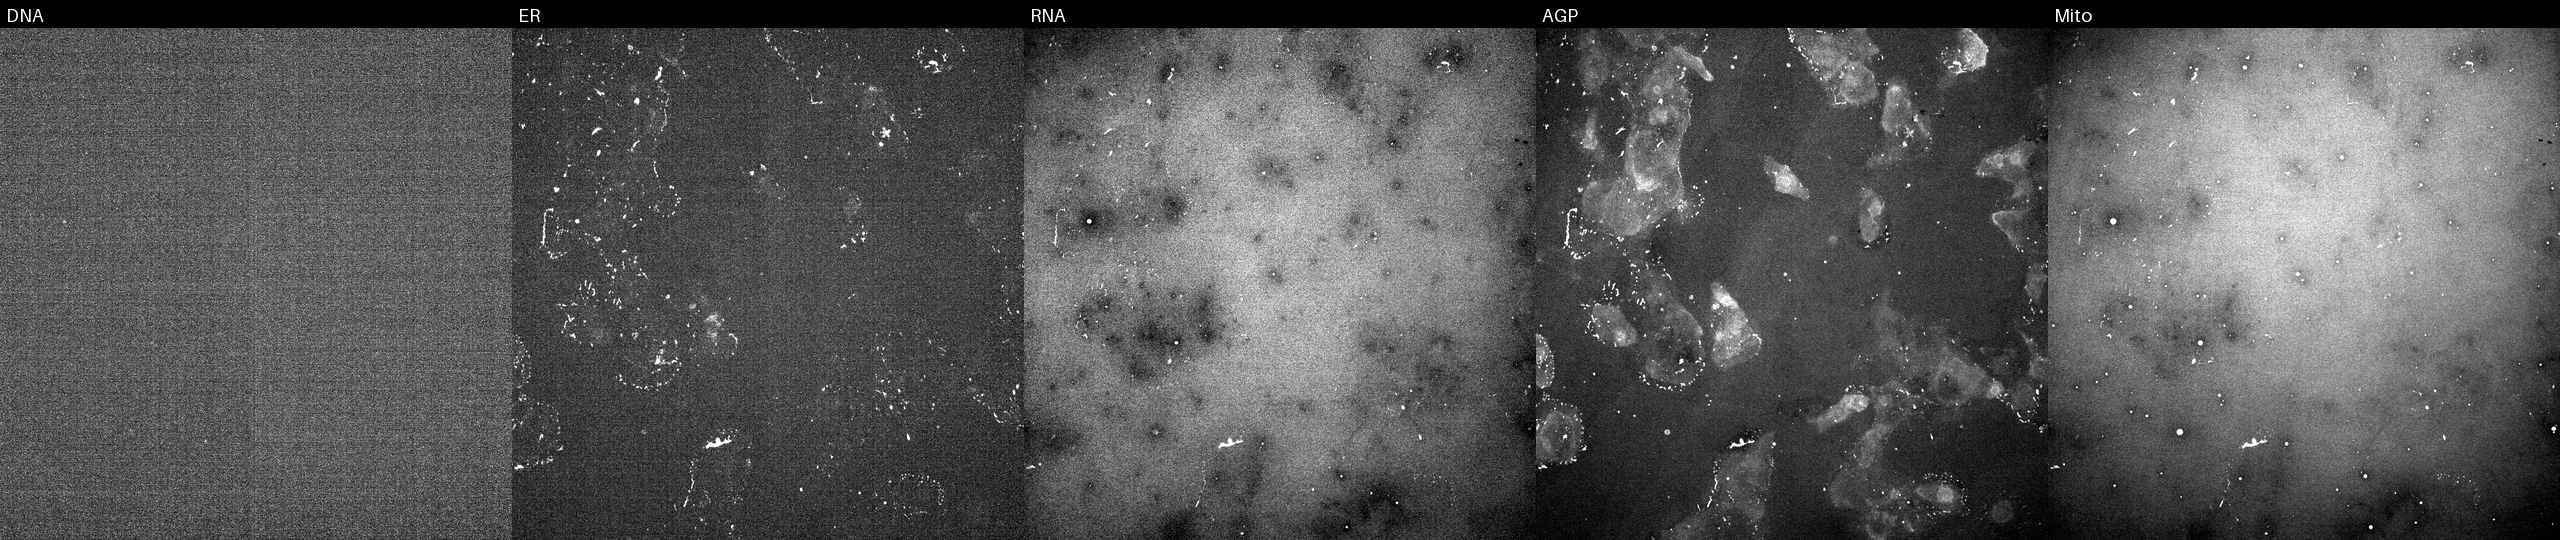
JUMP Cell Painting — TARGET2 plate. U2OS cells perturbed with a small-molecule compound (InChIKey CANBMWXJDLUDFF-UHFFFAOYSA-N) [SMILES: Cc1ccc(N=C2CC(=O)c3sc(C)nc3C2=O)cc1]. Panels show, left to right, DNA, ER, RNA, AGP, and Mito. Source 5, plate ACPJUM051, well P03.